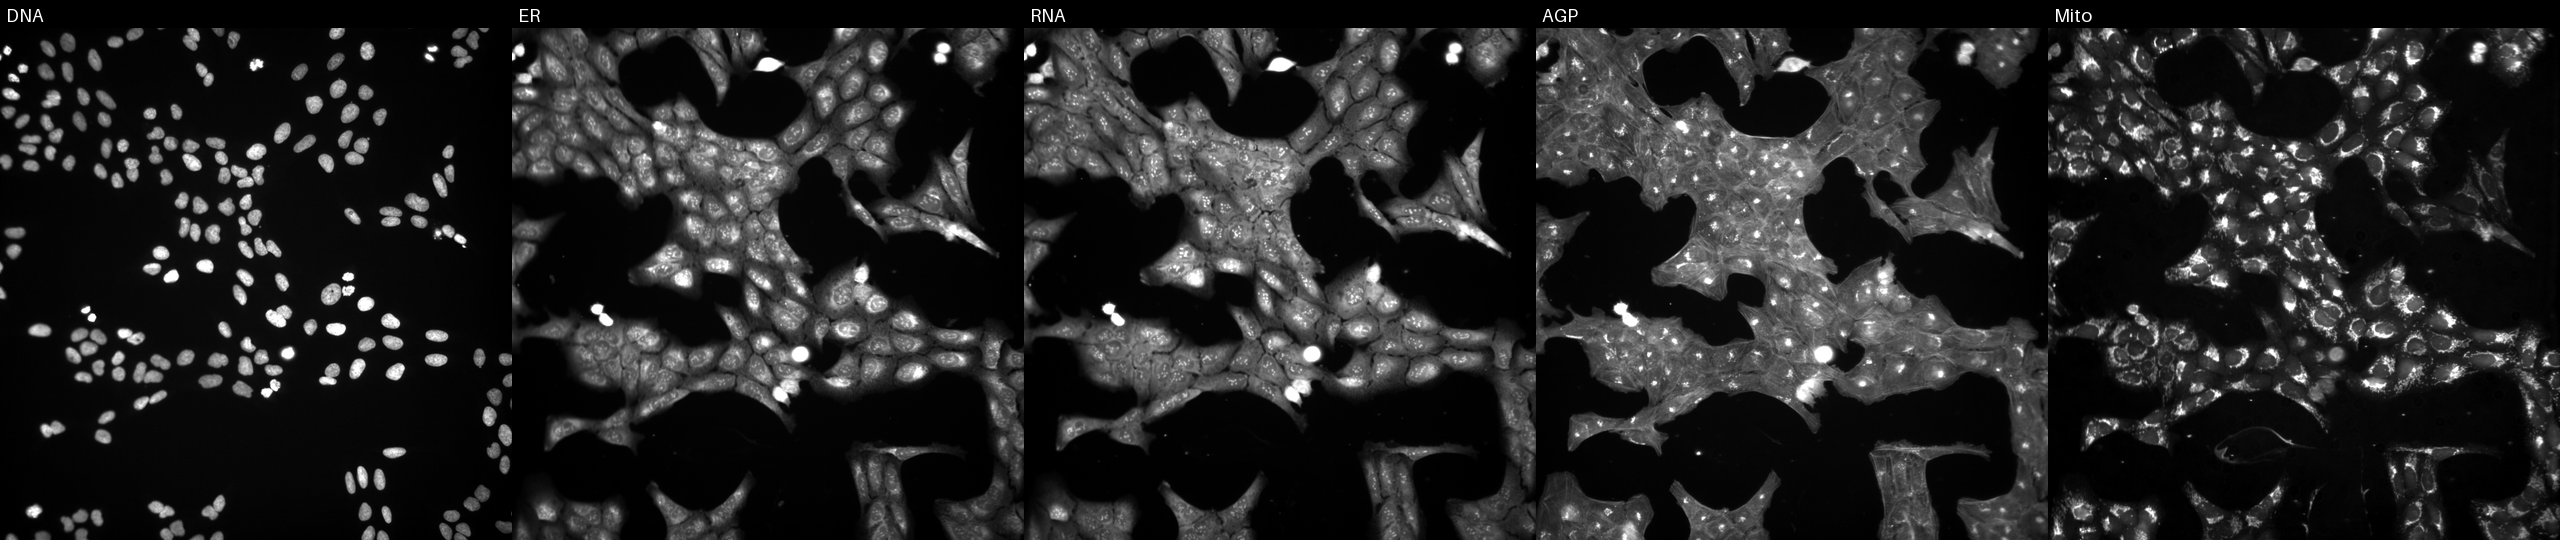
U2OS cells, Cell Painting assay, exposed to a small-molecule compound (InChIKey FNYLWPVRPXGIIP-UHFFFAOYSA-N) (JUMP id JCP2022_021857). Panels show, left to right, DNA, ER, RNA, AGP, and Mito. Each panel is percentile-stretched 16-bit fluorescence. Source 3, plate JCPQC052, well F01.